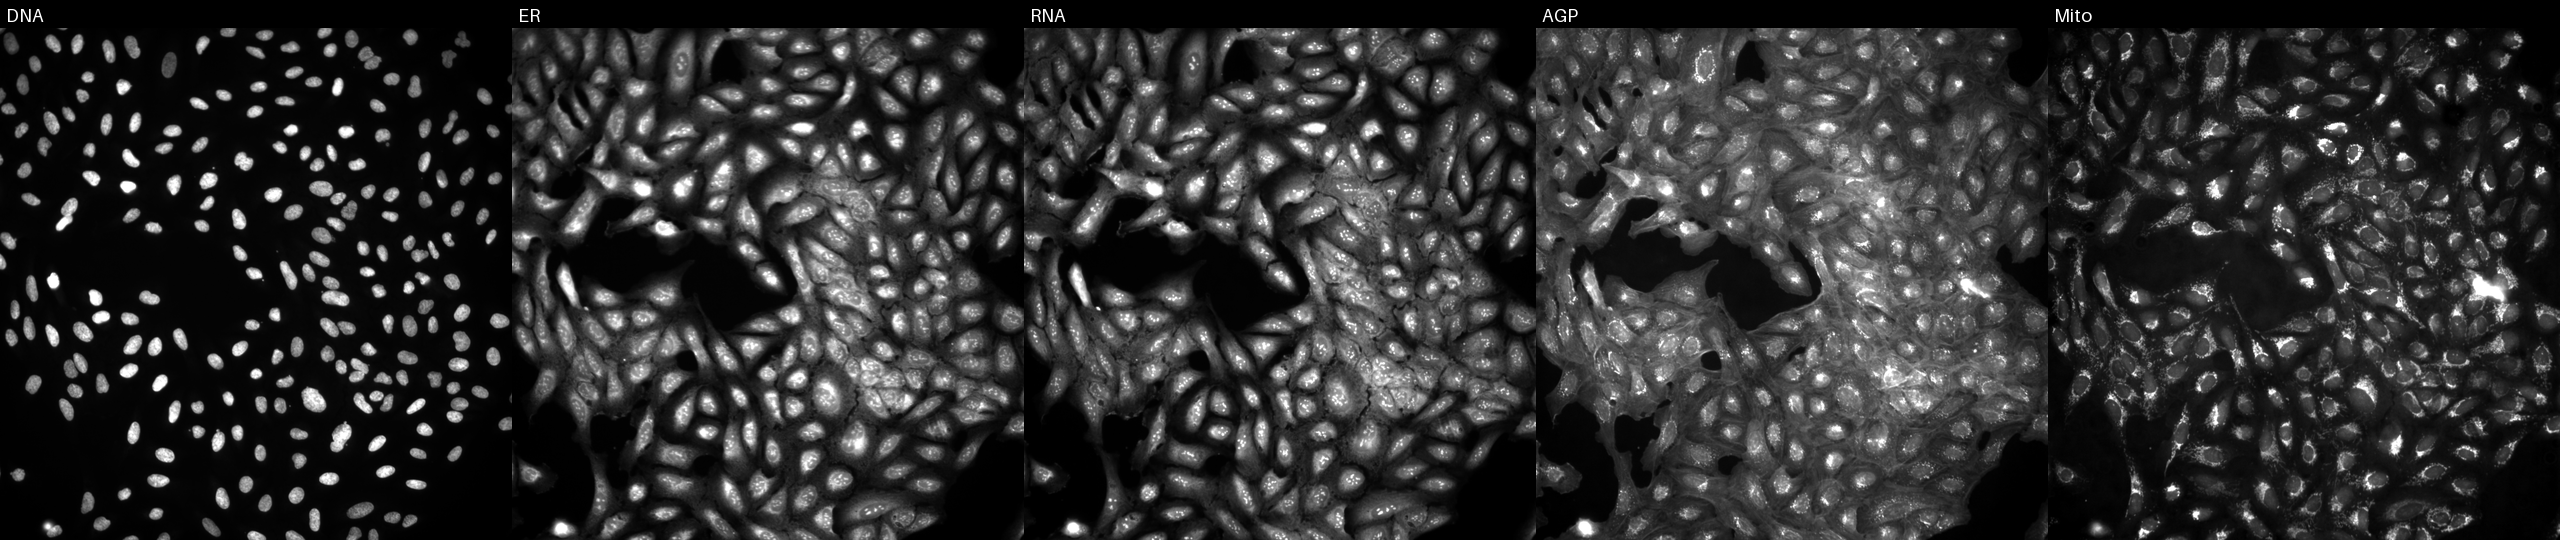
From left to right: DNA (nuclei); ER (endoplasmic reticulum); RNA (nucleoli and cytoplasmic RNA); AGP (actin cytoskeleton, Golgi, and plasma membrane); Mito (mitochondria). U2OS osteosarcoma cells in an empty control well (no perturbation) (JUMP id JCP2022_999999). Cell Painting assay, JUMP-CP dataset.